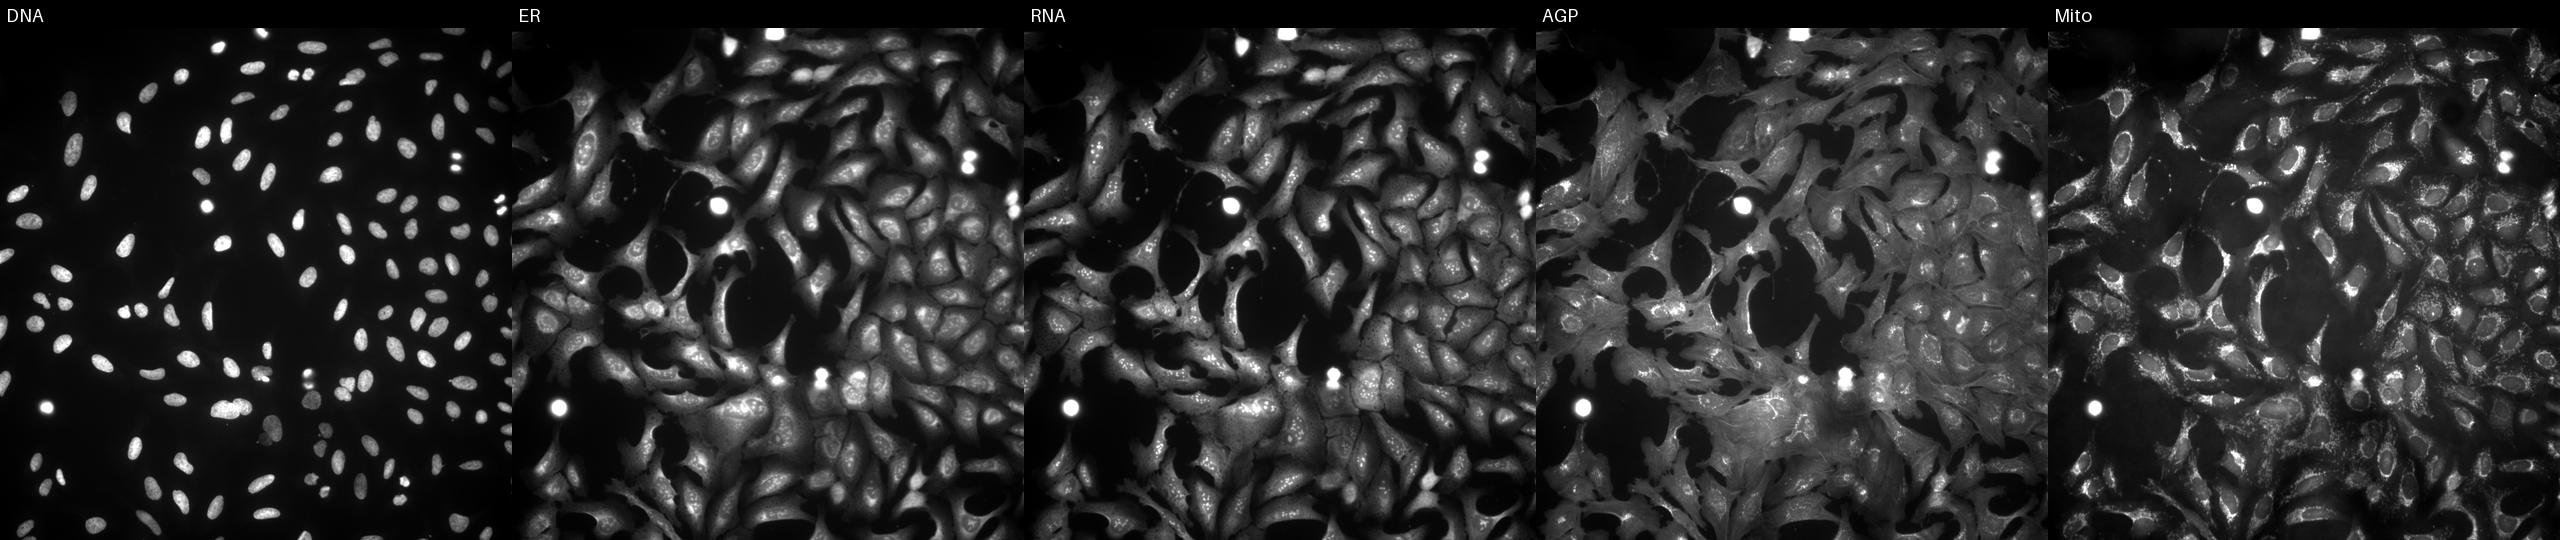
Five-channel Cell Painting image of U2OS cells transduced with an ORF construct for CEP55 (JUMP id JCP2022_907928). From left to right: DNA, ER, RNA, AGP, and Mito.